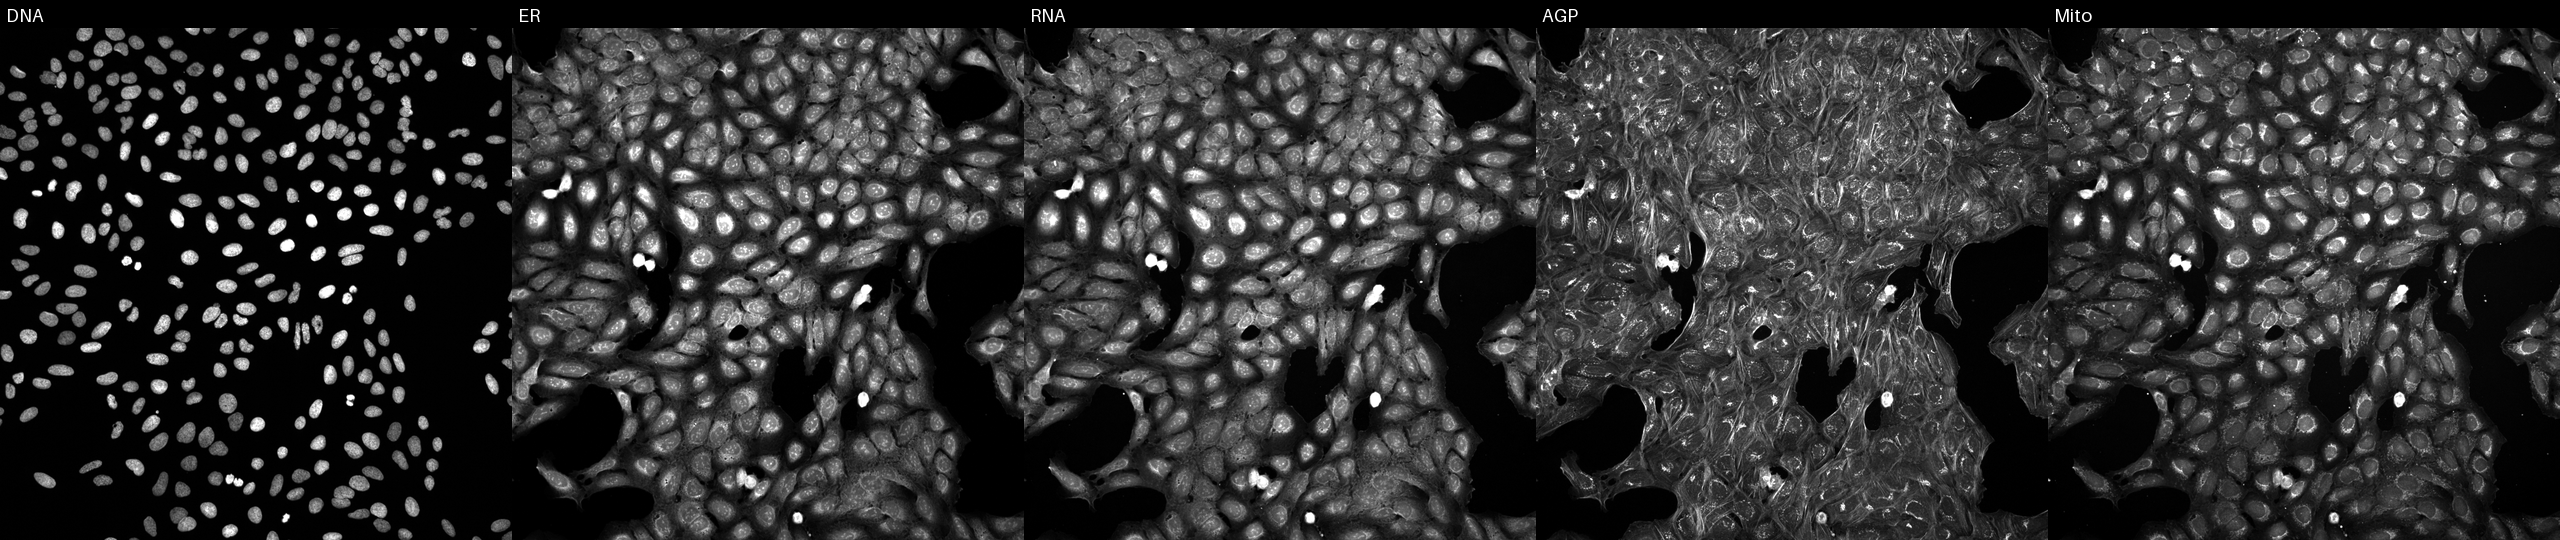
U2OS cells, Cell Painting assay, perturbed with a small-molecule compound (InChIKey CTTJGUVBPGOYCP-UHFFFAOYSA-N) (JUMP id JCP2022_013361). Channels (left→right): Hoechst 33342, concanavalin A, SYTO 14, phalloidin and WGA, MitoTracker. Each panel is percentile-stretched 16-bit fluorescence.